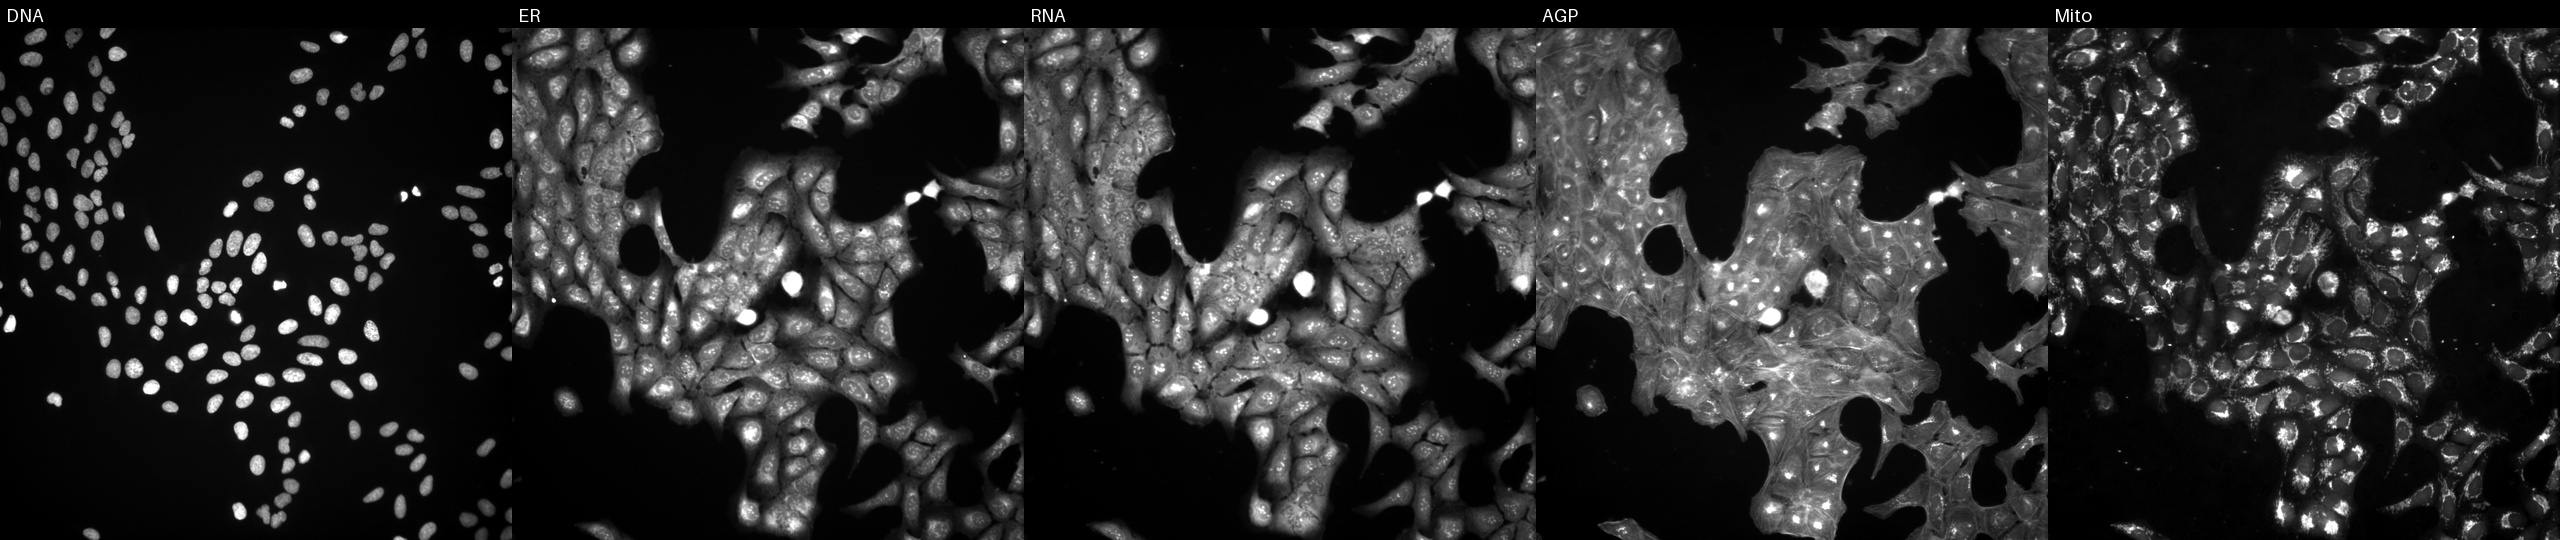
Five-channel Cell Painting image of U2OS cells exposed to a small-molecule compound (InChIKey WXXSNCNJFUAIDG-UHFFFAOYSA-N). From left to right: Hoechst 33342, concanavalin A, SYTO 14, phalloidin and WGA, MitoTracker.